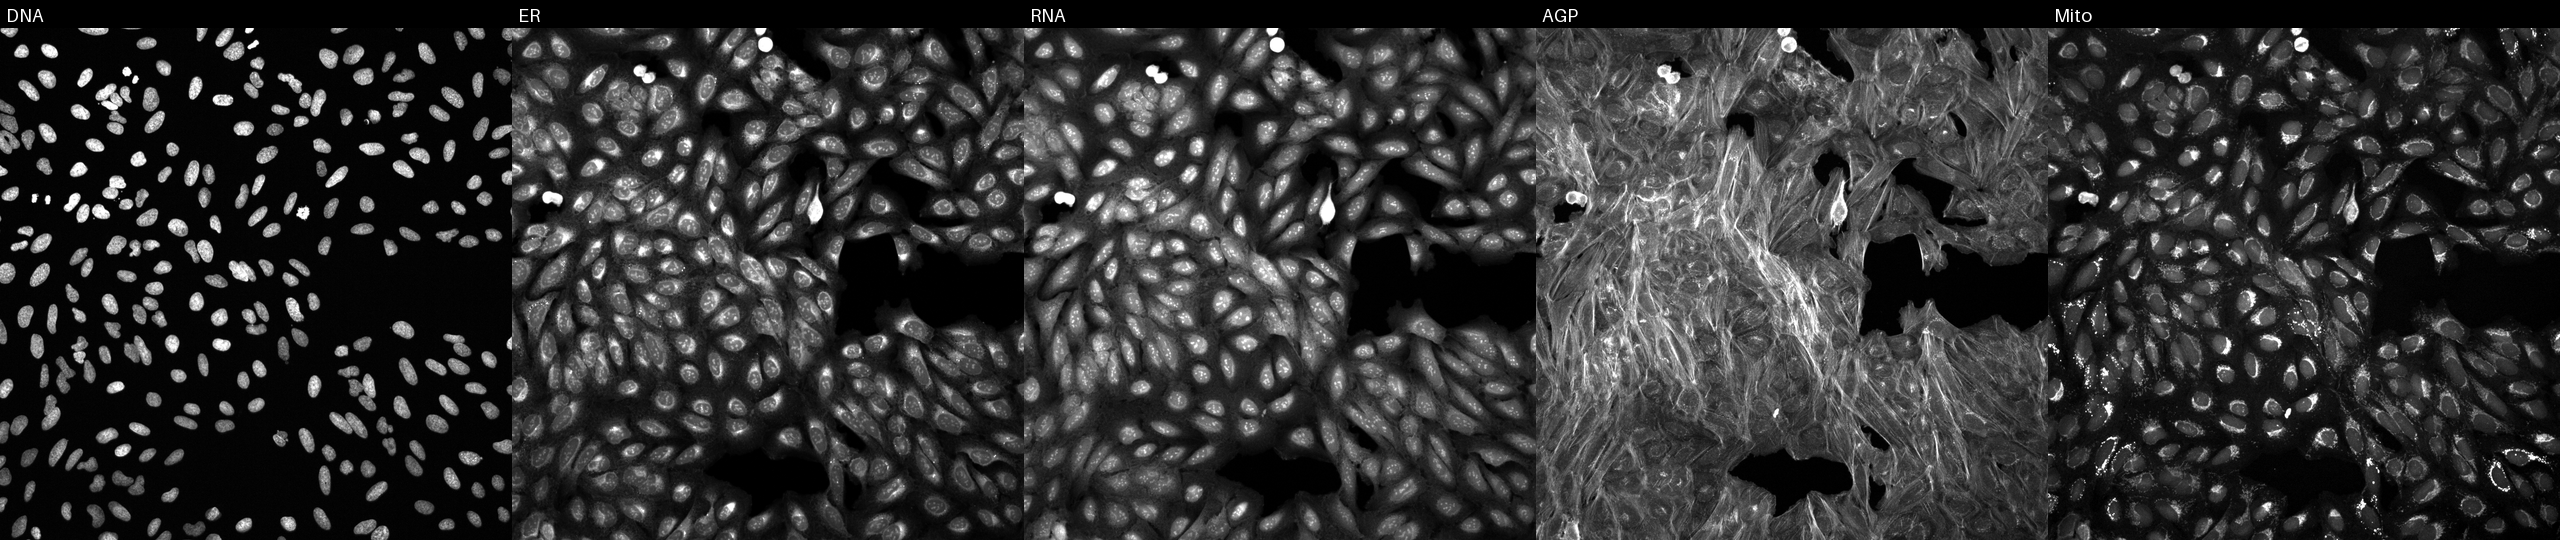
JUMP Cell Painting — COMPOUND plate. U2OS cells treated with a small-molecule compound. From left to right: Hoechst 33342, concanavalin A, SYTO 14, phalloidin and WGA, MitoTracker.